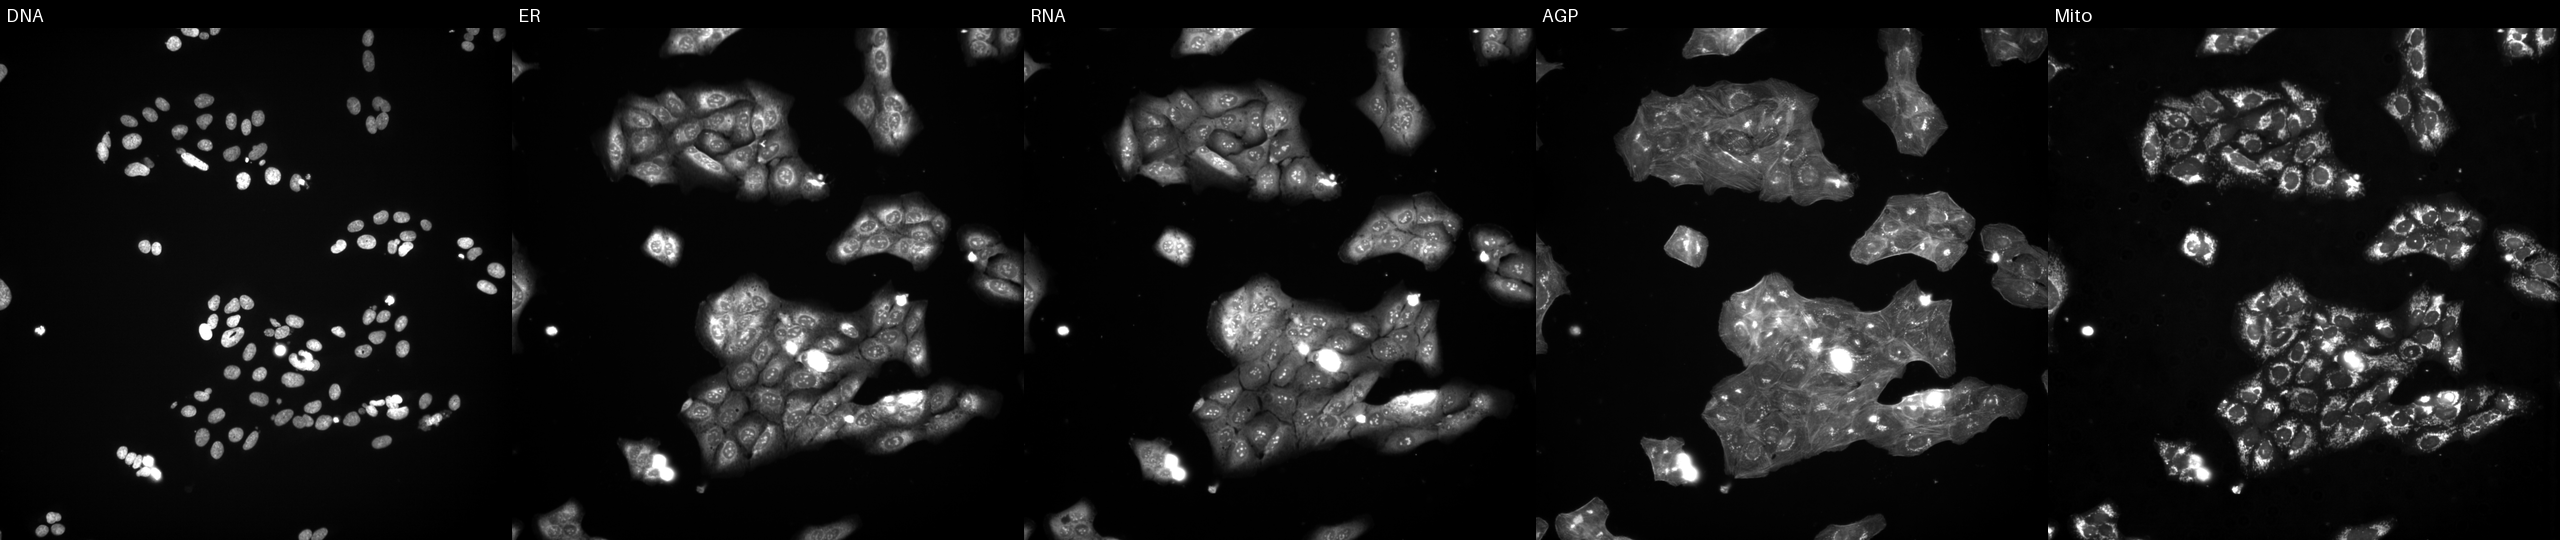
JUMP Cell Painting — COMPOUND plate. U2OS cells exposed to a small-molecule compound (InChIKey HGZGKCQOPGCVFJ-UHFFFAOYSA-N) (JUMP id JCP2022_030124). The five panels, left to right, show Hoechst 33342, concanavalin A, SYTO 14, phalloidin and WGA, MitoTracker.